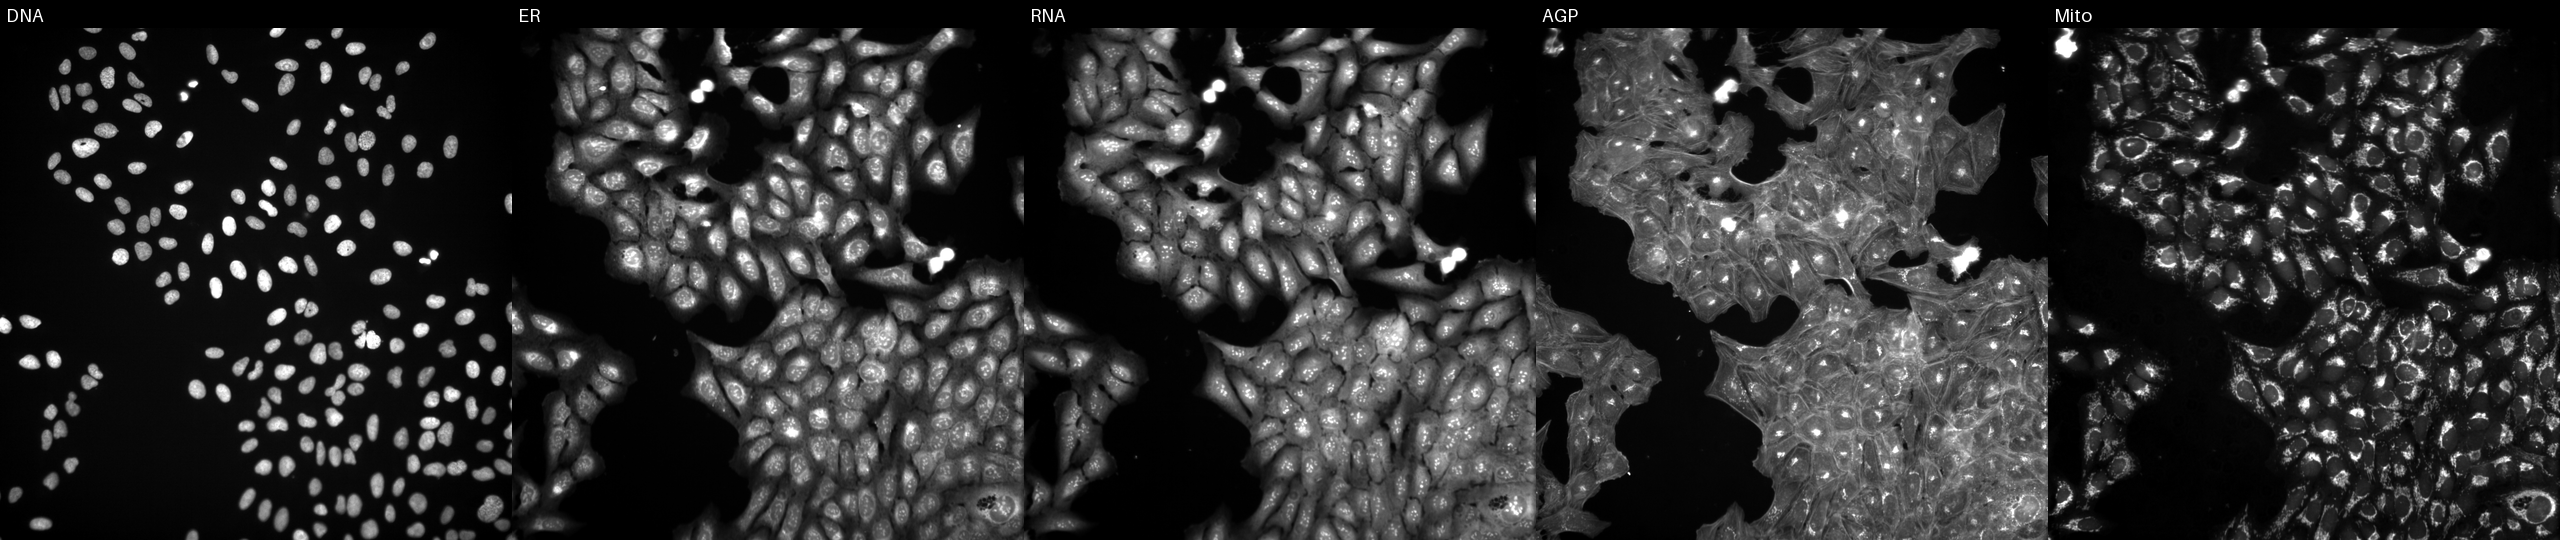
The five panels, left to right, show Hoechst 33342, concanavalin A, SYTO 14, phalloidin and WGA, MitoTracker. U2OS osteosarcoma cells perturbed with a small-molecule compound (InChIKey SVMHYHIZWOJKDL-UHFFFAOYSA-N) (JUMP id JCP2022_085892). Cell Painting assay, JUMP-CP dataset.